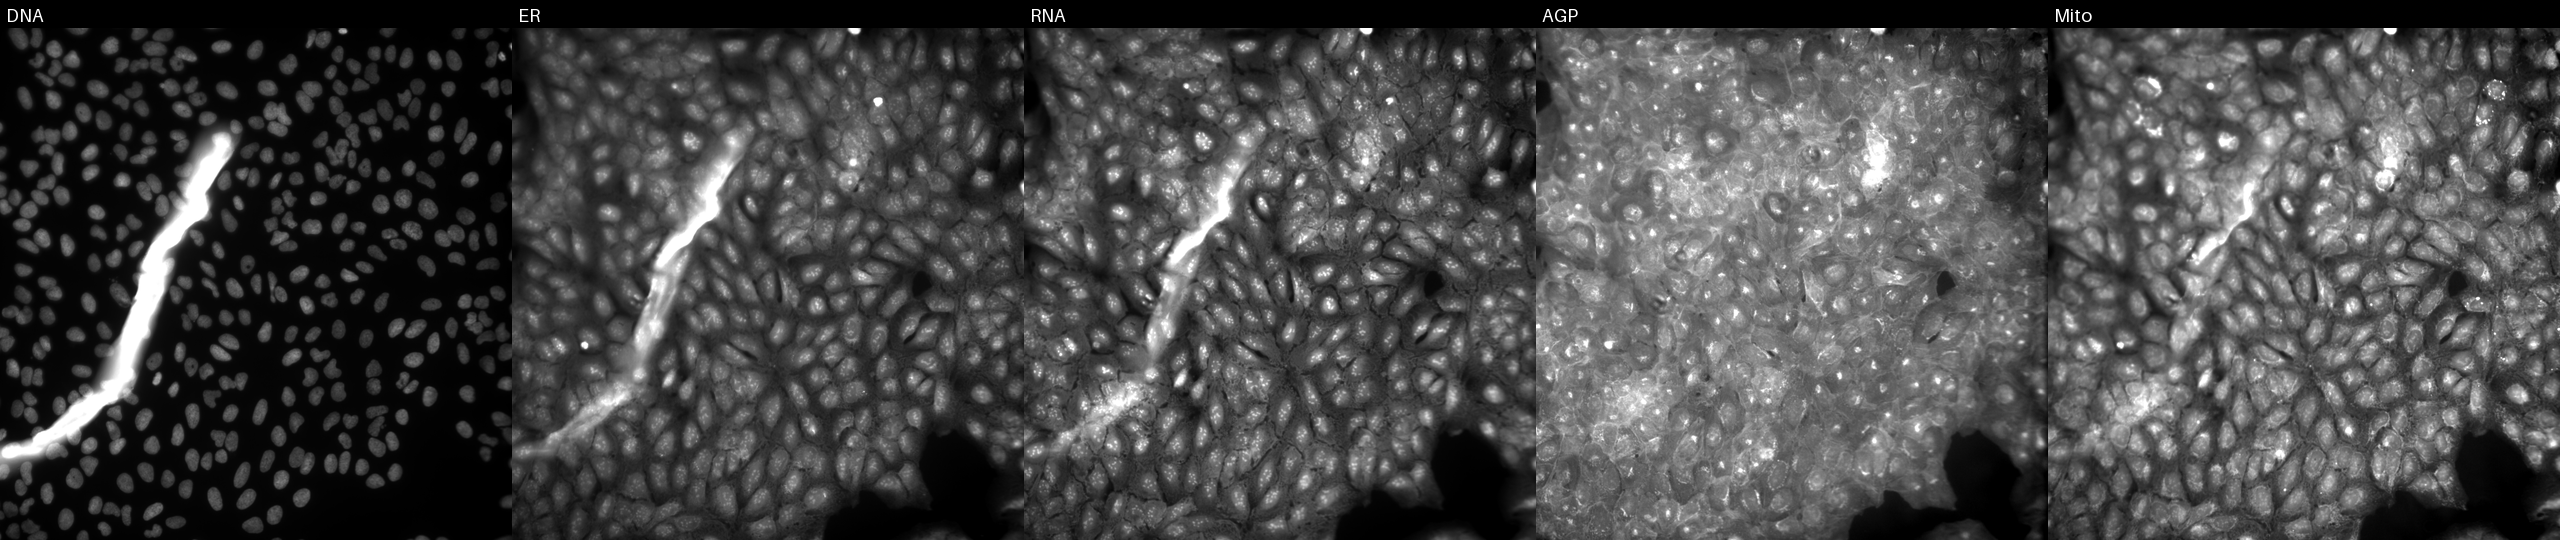
The five panels, left to right, show Hoechst 33342, concanavalin A, SYTO 14, phalloidin and WGA, MitoTracker. U2OS osteosarcoma cells treated with a small-molecule compound [SMILES: COc1cccc(NC(=O)C(=O)NCc2ccncc2)c1] (JUMP id JCP2022_033076). Cell Painting assay, JUMP-CP dataset.